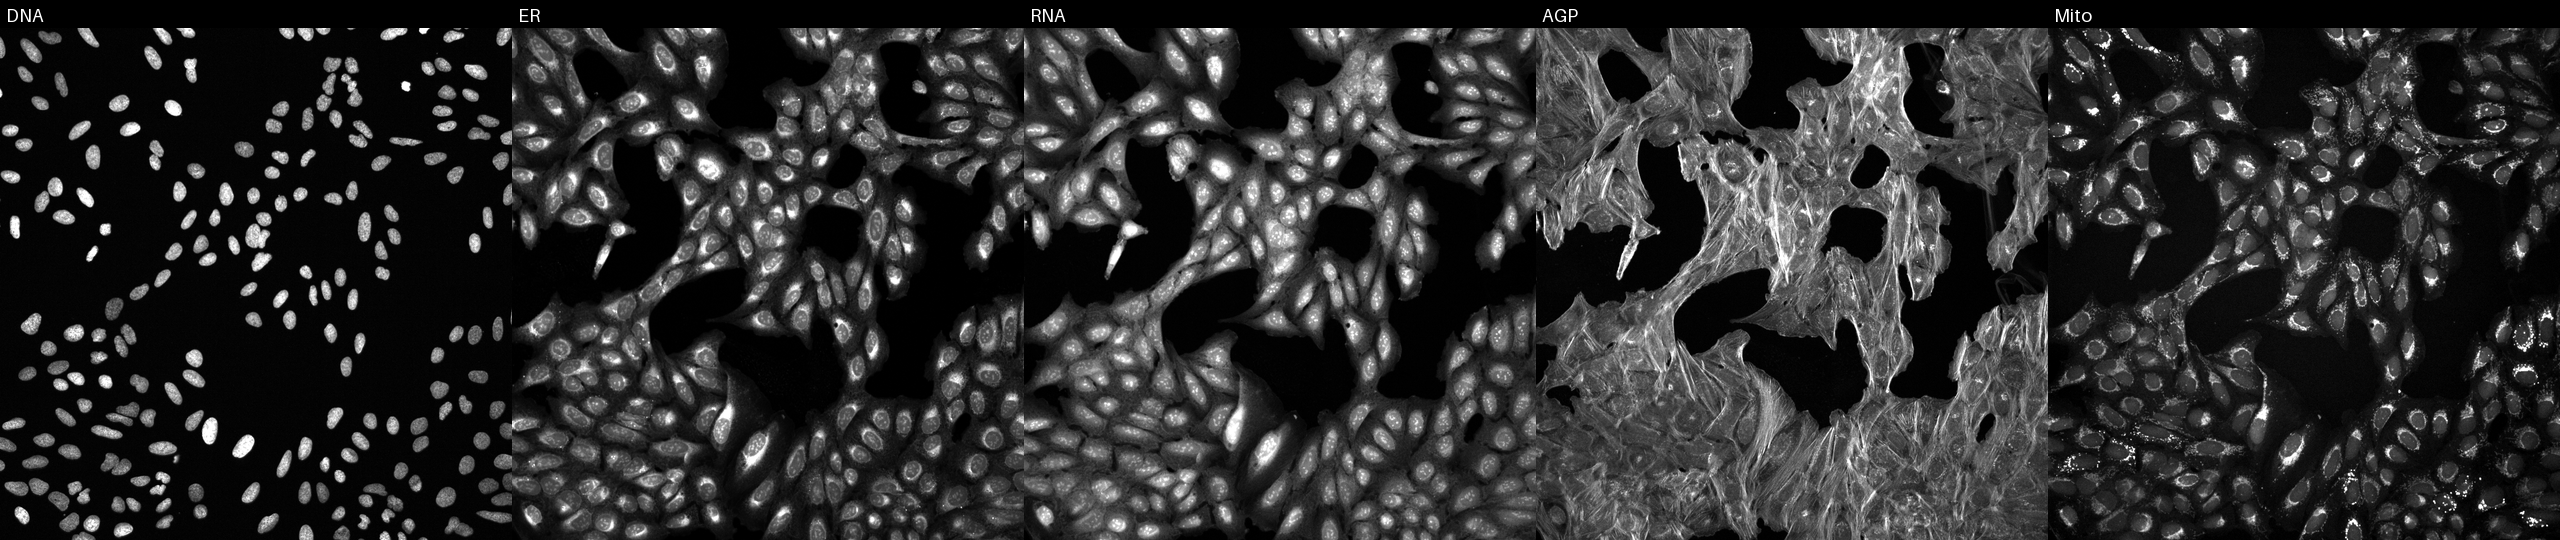
U2OS cells, Cell Painting assay, treated with a small-molecule compound (InChIKey ZUHKDGRSRLYDJZ-UHFFFAOYSA-N) [SMILES: COc1ccc(OC)c(CNS(=O)(=O)c2cc(-c3cc(C)no3)ccc2C)c1]. Channels (left→right): DNA (nuclei); ER (endoplasmic reticulum); RNA (nucleoli and cytoplasmic RNA); AGP (actin cytoskeleton, Golgi, and plasma membrane); Mito (mitochondria). Each panel is percentile-stretched 16-bit fluorescence.